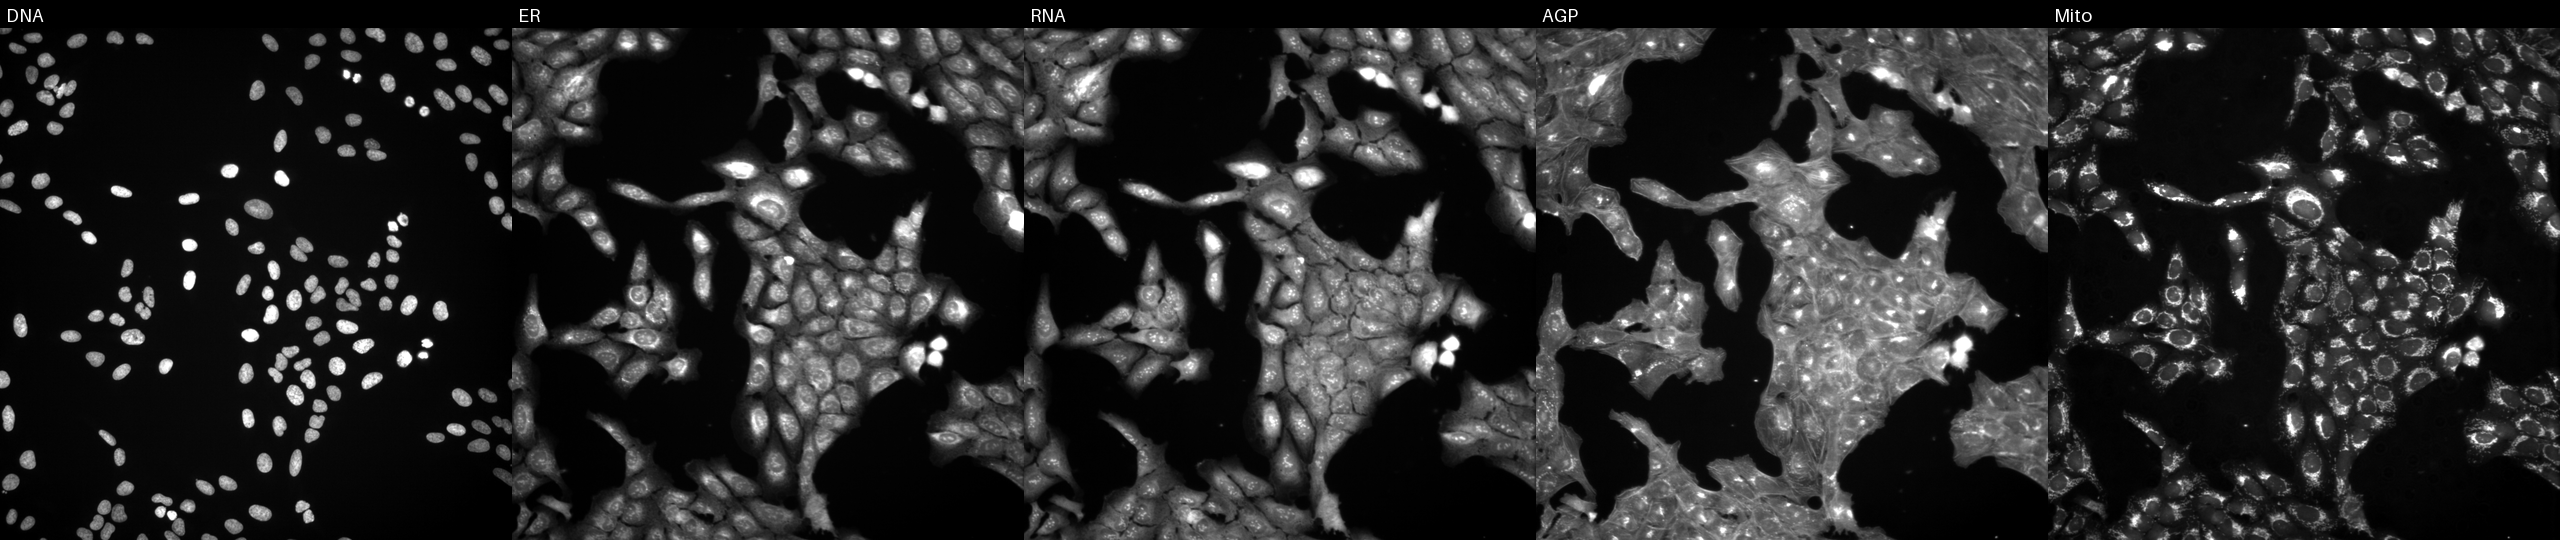
This image strip shows the five Cell Painting channels for a single field of U2OS cells perturbed with a small-molecule compound (InChIKey GIYGEKYLCLUCJP-UHFFFAOYSA-N). The five panels, left to right, show Hoechst 33342, concanavalin A, SYTO 14, phalloidin and WGA, MitoTracker. Source 3, plate BR5867b3, well E22.